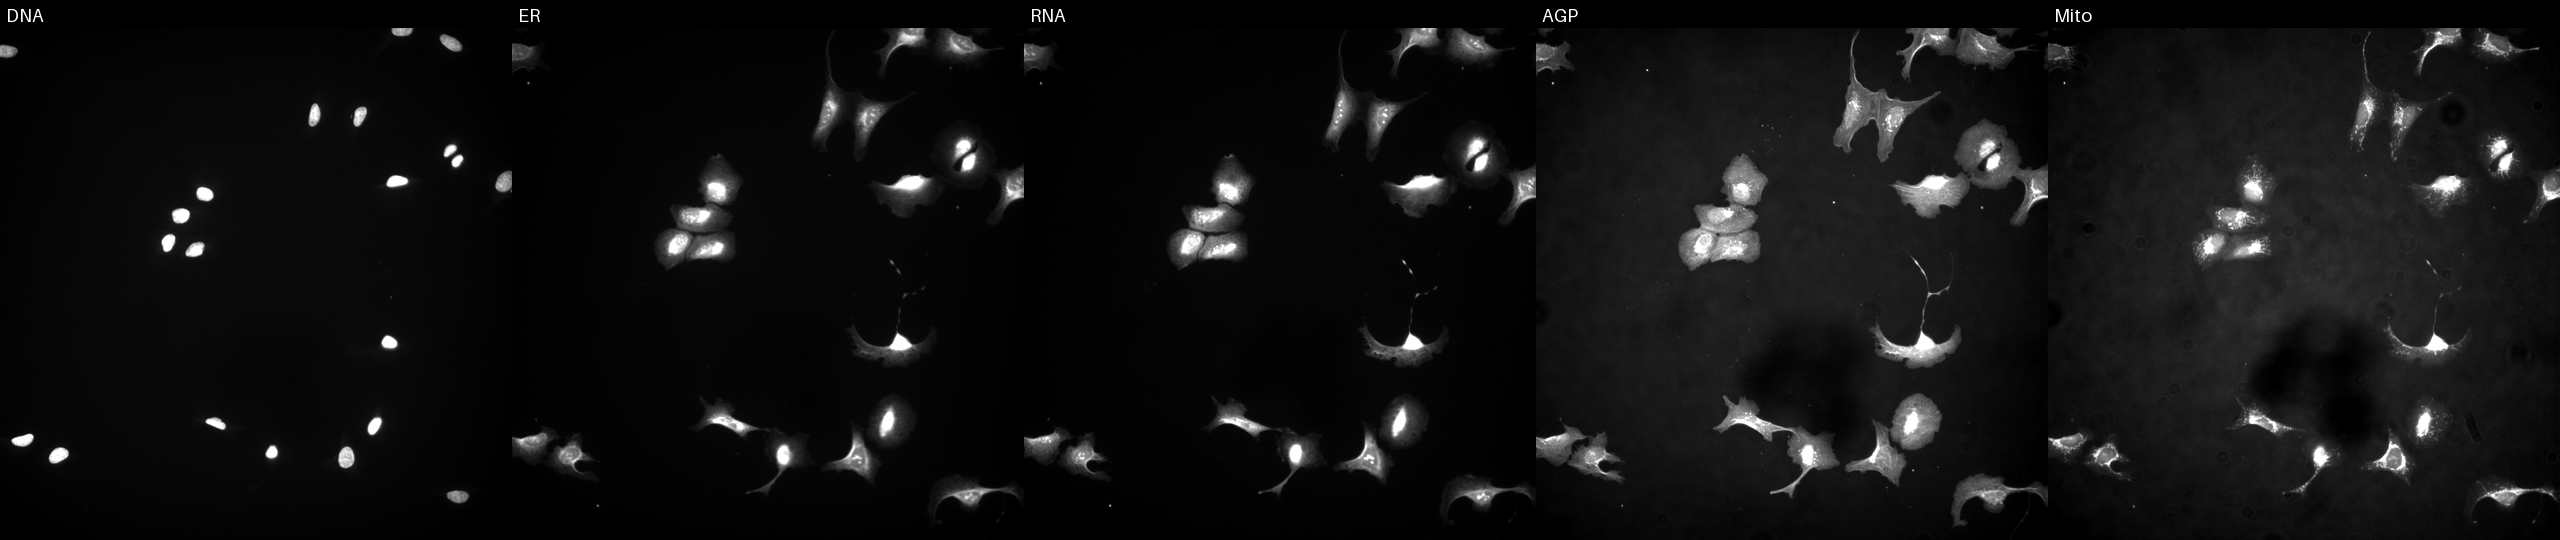
U2OS cells, Cell Painting assay, transduced with an ORF construct for DDX11 (JUMP id JCP2022_910039). From left to right: Hoechst 33342, concanavalin A, SYTO 14, phalloidin and WGA, MitoTracker. Each panel is percentile-stretched 16-bit fluorescence.